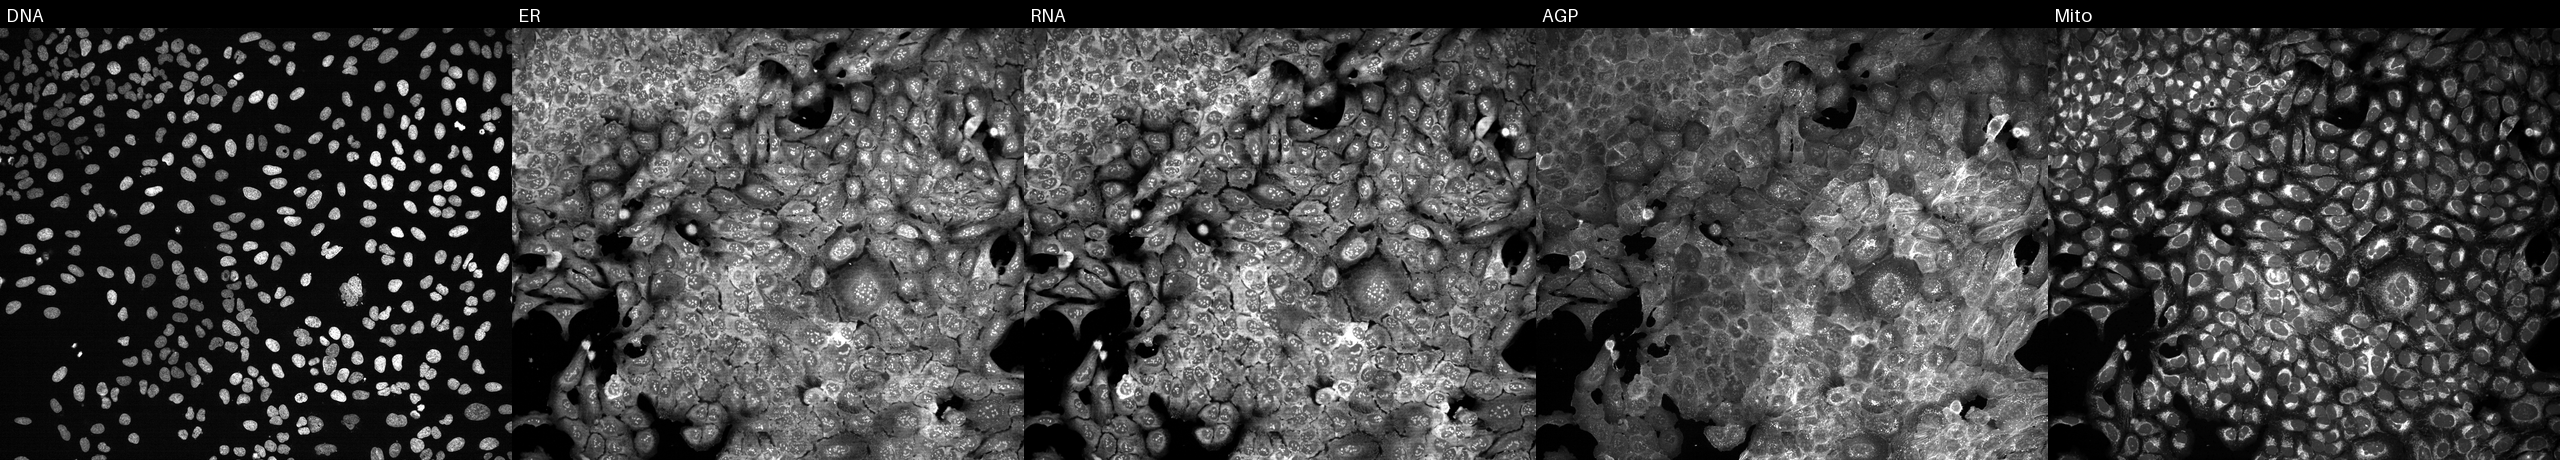
Five-channel Cell Painting image of U2OS cells CRISPR-edited to disrupt MBTPS2. From left to right: DNA (nuclei); ER (endoplasmic reticulum); RNA (nucleoli and cytoplasmic RNA); AGP (actin cytoskeleton, Golgi, and plasma membrane); Mito (mitochondria).